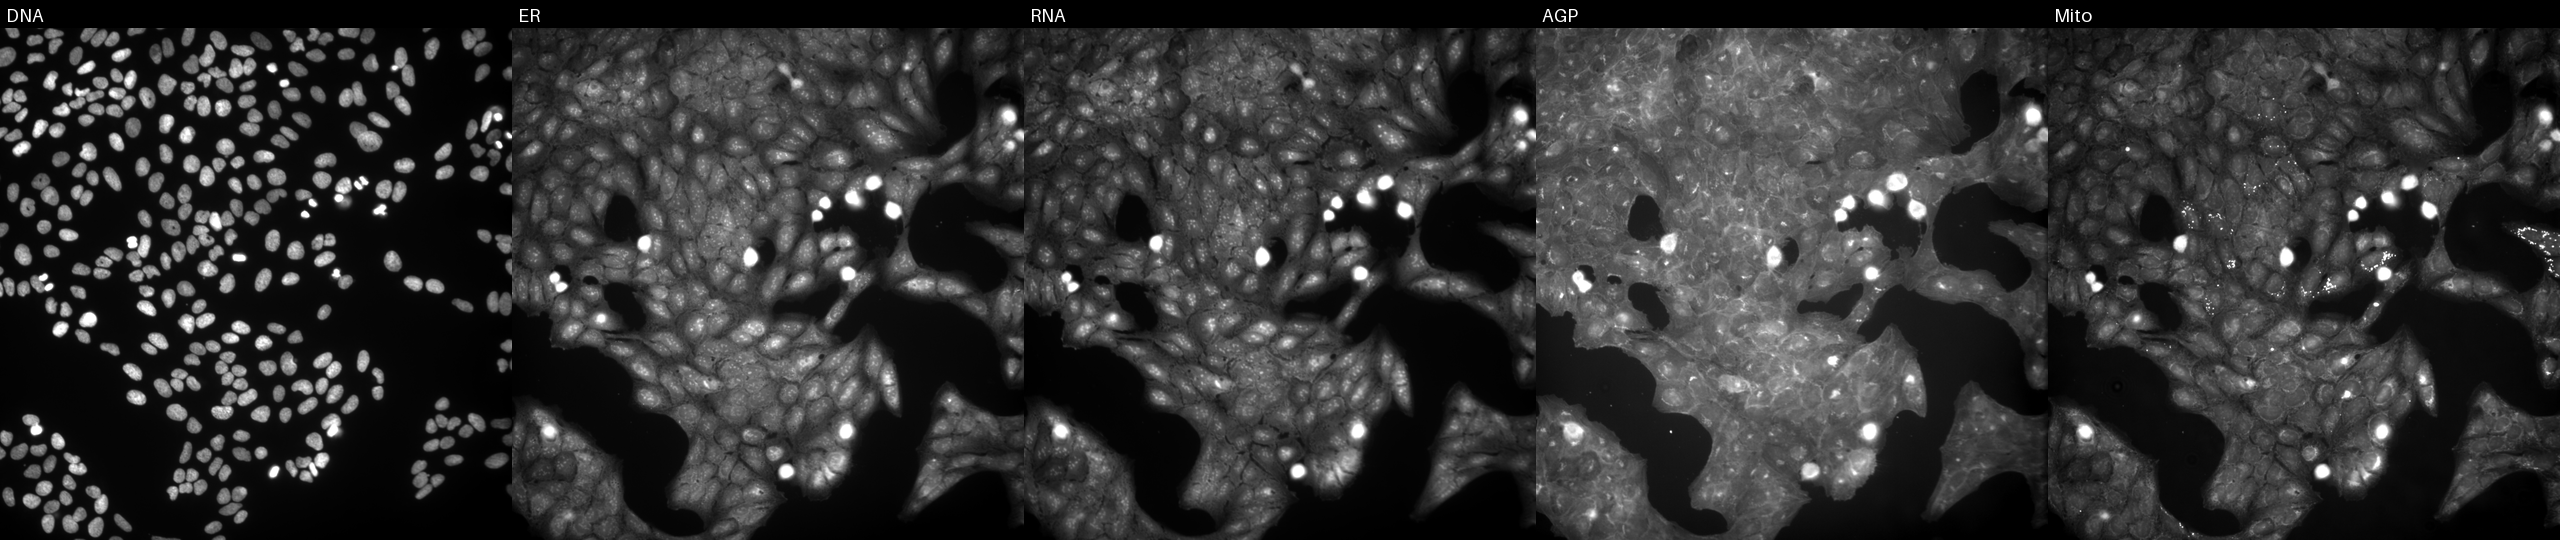
This image strip shows the five Cell Painting channels for a single field of U2OS cells exposed to a small-molecule compound (InChIKey KNFAFDWZNXLQKN-UHFFFAOYSA-N) [SMILES: CCN1C(=O)c2cccc3c(NC(=O)c4ccc(S(=O)(=O)N(C)C)cc4)ccc1c23]. From left to right: DNA, ER, RNA, AGP, and Mito. Source 9, plate GR00003381, well M35.